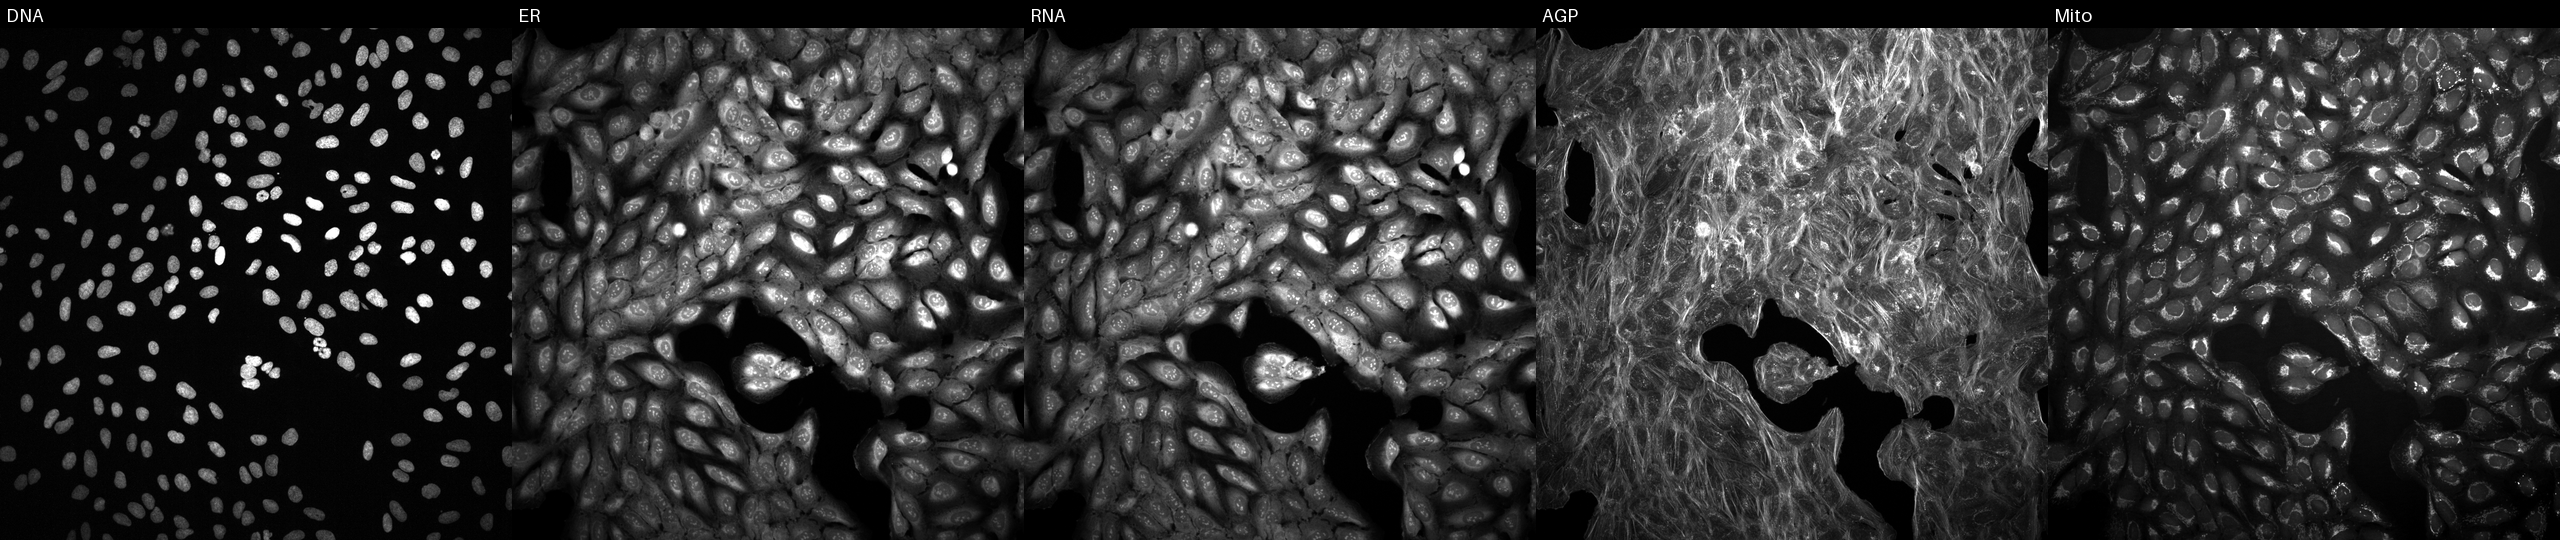
U2OS cells, Cell Painting assay, treated with DMSO vehicle only (negative control). Channels (left→right): DNA (nuclei); ER (endoplasmic reticulum); RNA (nucleoli and cytoplasmic RNA); AGP (actin cytoskeleton, Golgi, and plasma membrane); Mito (mitochondria). Each panel is percentile-stretched 16-bit fluorescence.